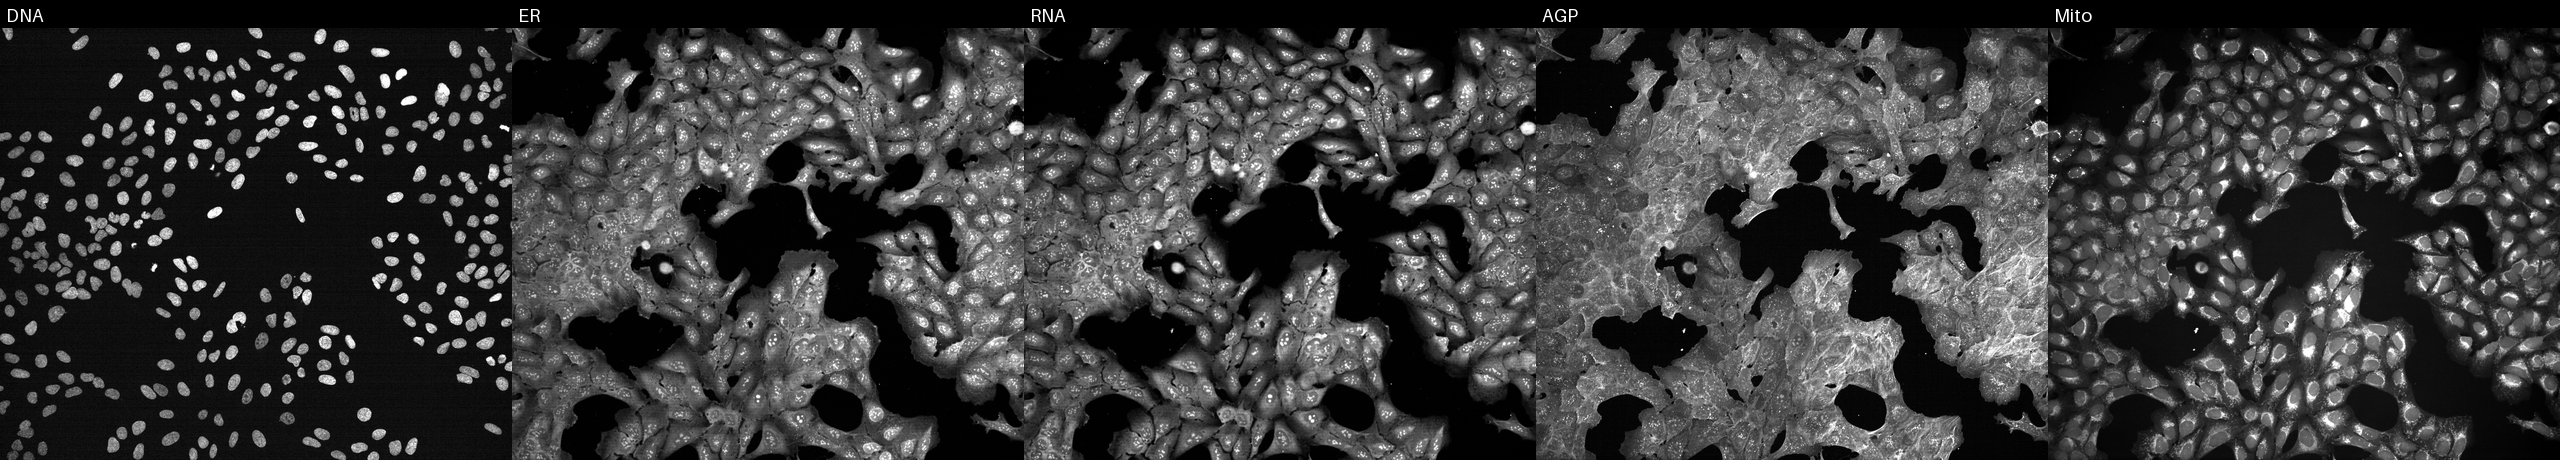
U2OS cells, Cell Painting assay, exposed to a small-molecule compound (InChIKey NCEXYHBECQHGNR-UHFFFAOYSA-N). From left to right: Hoechst 33342, concanavalin A, SYTO 14, phalloidin and WGA, MitoTracker. Each panel is percentile-stretched 16-bit fluorescence. Source 7, plate CP3-SC1-25, well C04.